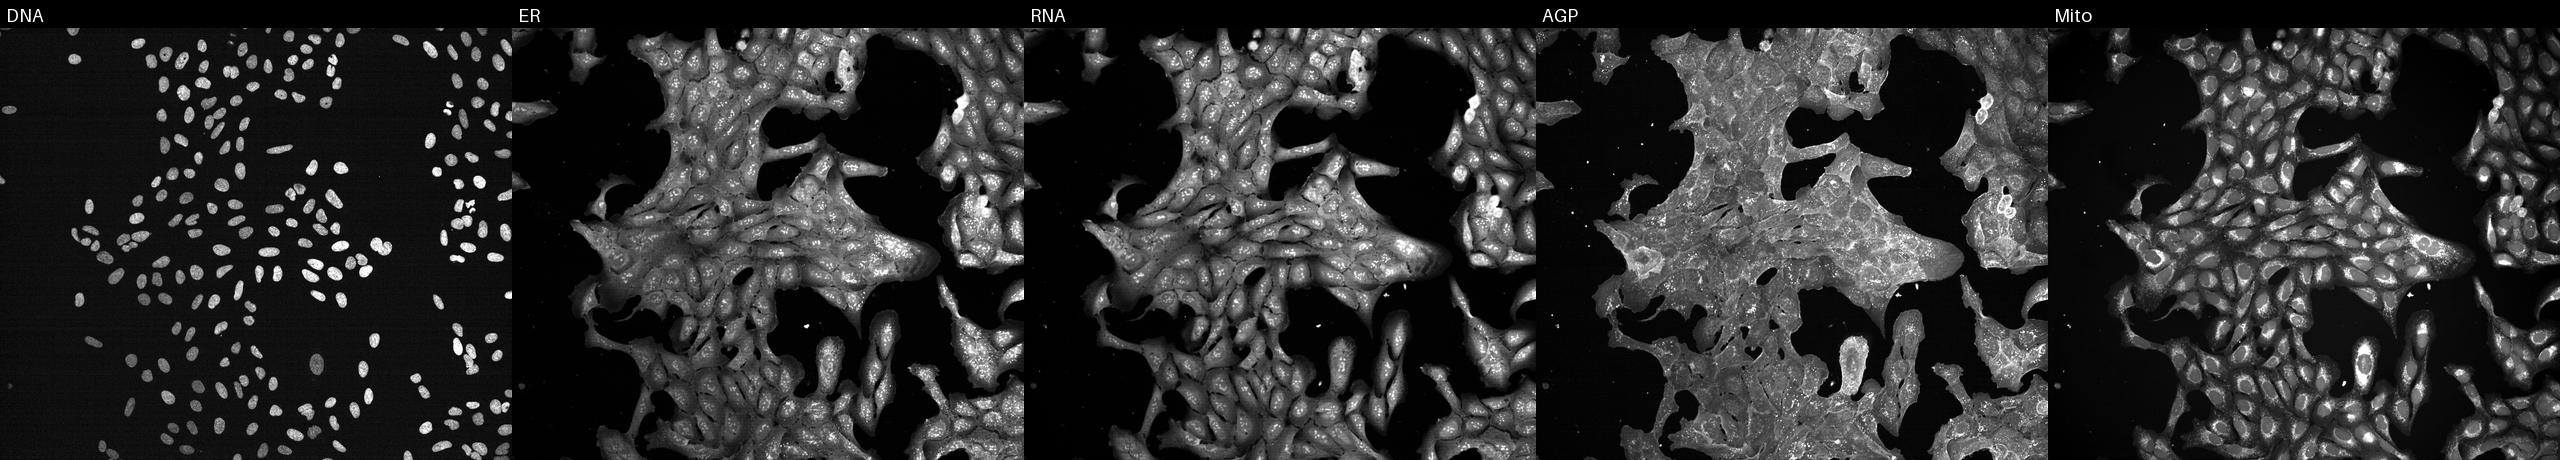
This image strip shows the five Cell Painting channels for a single field of U2OS cells treated with a small-molecule compound (InChIKey XRVDGNKRPOAQTN-UHFFFAOYSA-N) (JUMP id JCP2022_105621). The five panels, left to right, show DNA, ER, RNA, AGP, and Mito.